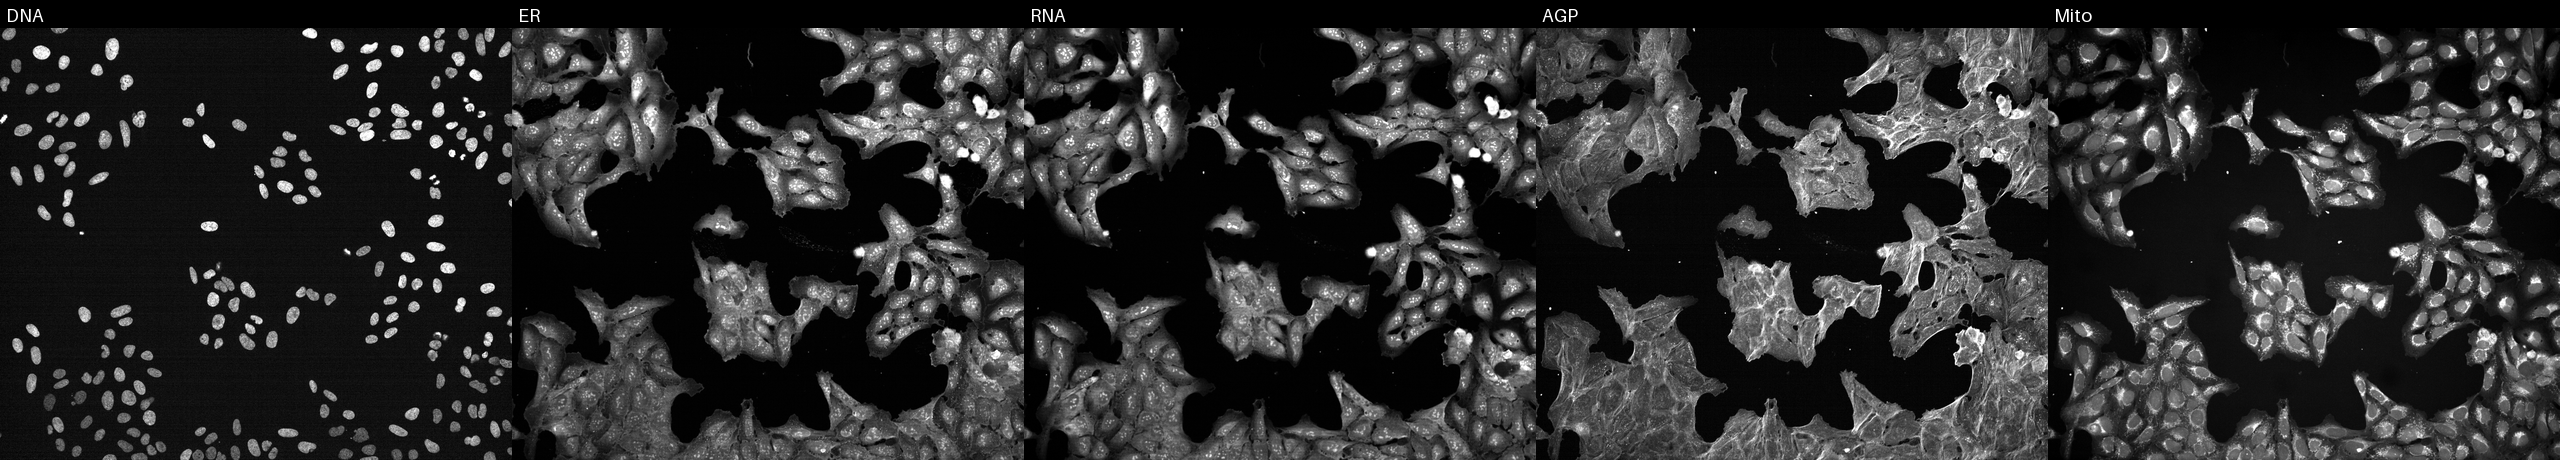
High-content fluorescence microscopy (Cell Painting). Cell line: U2OS. Perturbation: perturbed with a small-molecule compound (InChIKey QUGDTMONBLMLLD-UHFFFAOYSA-N) (JUMP id JCP2022_075916). Channels (left→right): Hoechst 33342, concanavalin A, SYTO 14, phalloidin and WGA, MitoTracker.